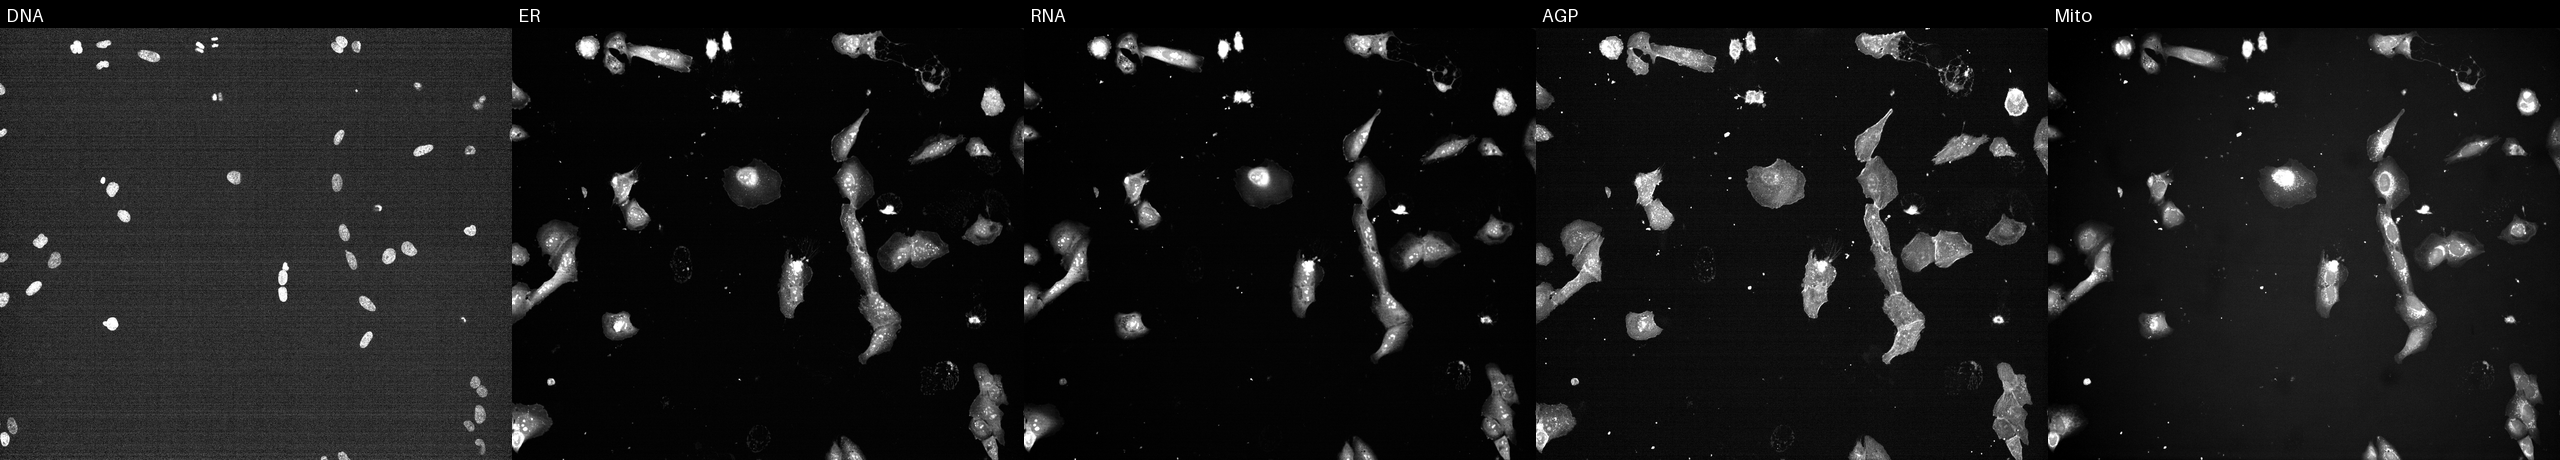
JUMP Cell Painting — TARGET2 plate. U2OS cells treated with a small-molecule compound (InChIKey MAASHDQFQDDECQ-UHFFFAOYSA-N) [SMILES: O=C1C(SCCO)=C(SCCO)C(=O)c2ccccc21] (JUMP id JCP2022_052804). Channels (left→right): DNA (nuclei); ER (endoplasmic reticulum); RNA (nucleoli and cytoplasmic RNA); AGP (actin cytoskeleton, Golgi, and plasma membrane); Mito (mitochondria).